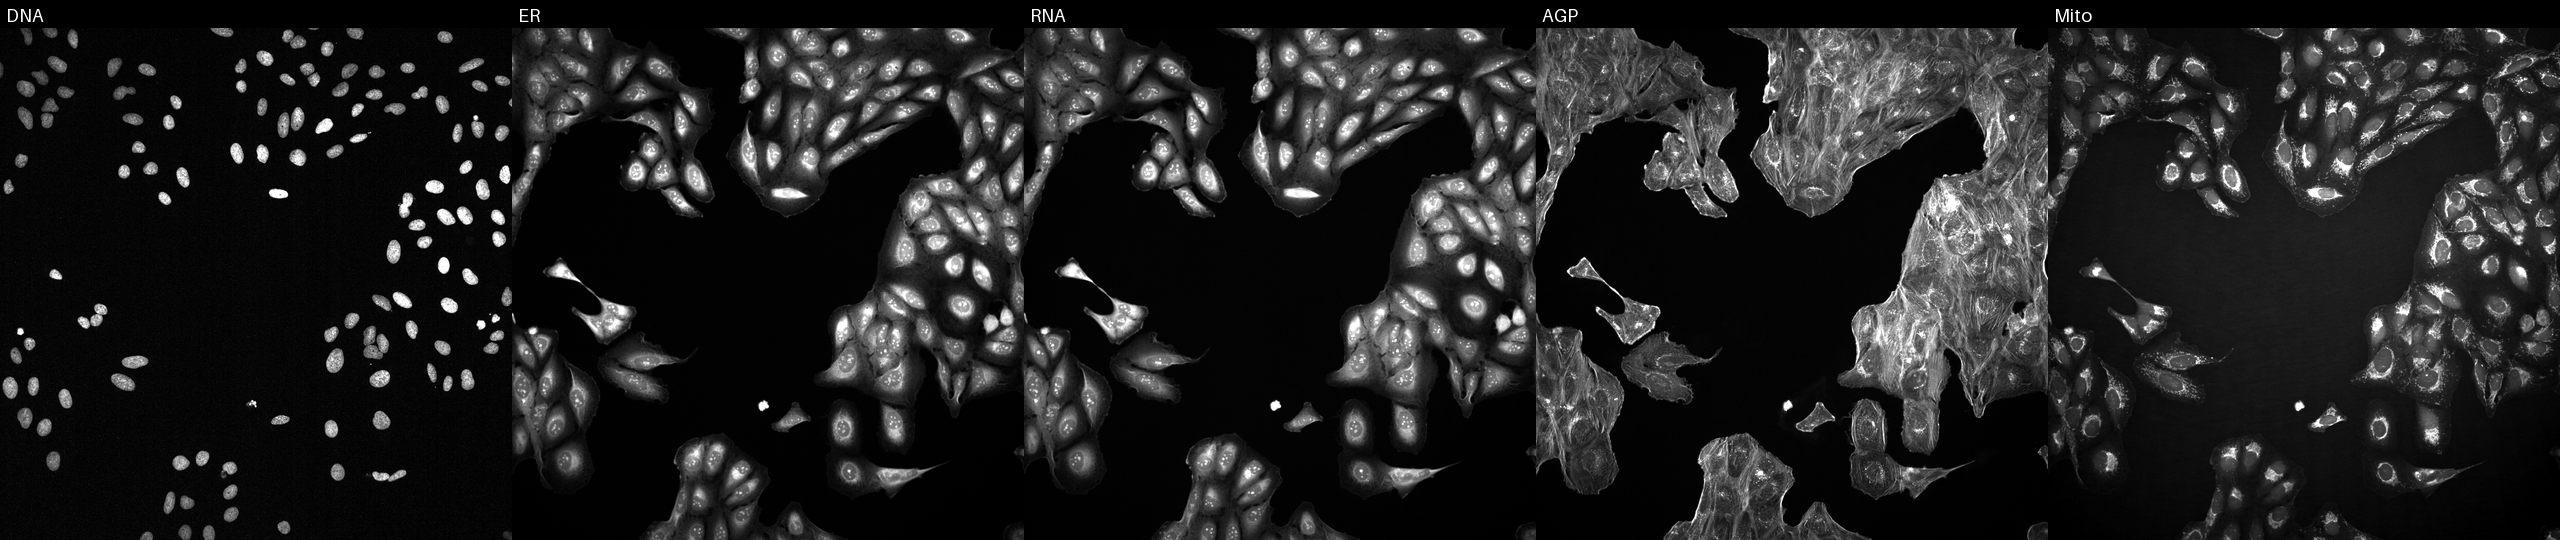
Five-channel Cell Painting image of U2OS cells perturbed with a small-molecule compound [SMILES: OCc1ccc(-c2nn(Cc3ccccc3)c3ccccc23)o1] (JUMP id JCP2022_065525). Channels (left→right): DNA (nuclei); ER (endoplasmic reticulum); RNA (nucleoli and cytoplasmic RNA); AGP (actin cytoskeleton, Golgi, and plasma membrane); Mito (mitochondria).